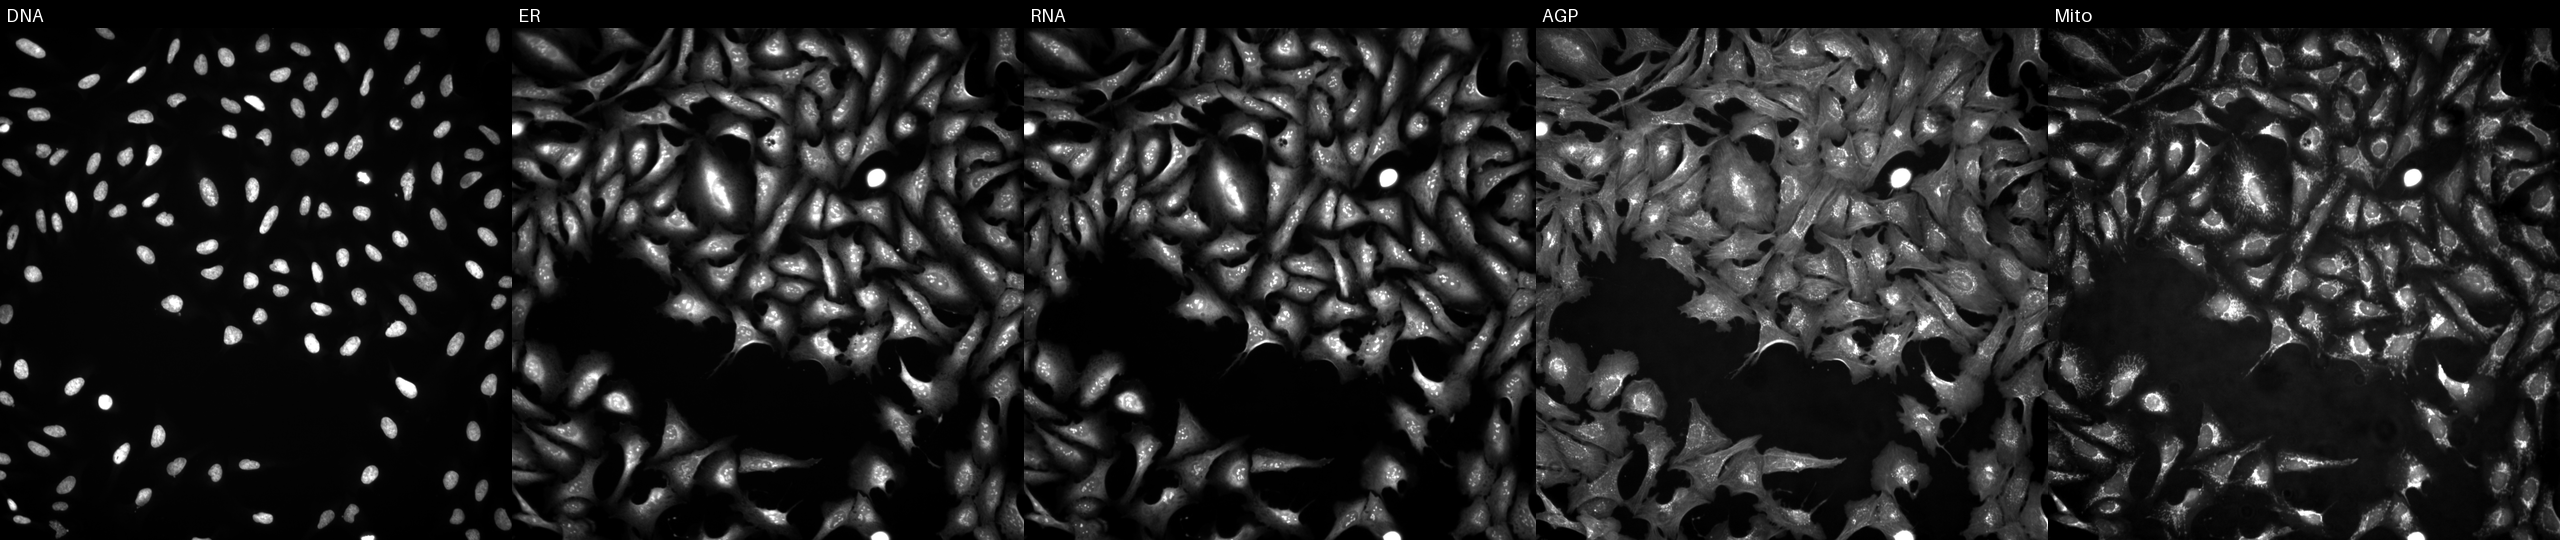
High-content fluorescence microscopy (Cell Painting). Cell line: U2OS. Perturbation: transduced with an ORF construct for MELK (JUMP id JCP2022_913088). Channels (left→right): Hoechst 33342, concanavalin A, SYTO 14, phalloidin and WGA, MitoTracker.